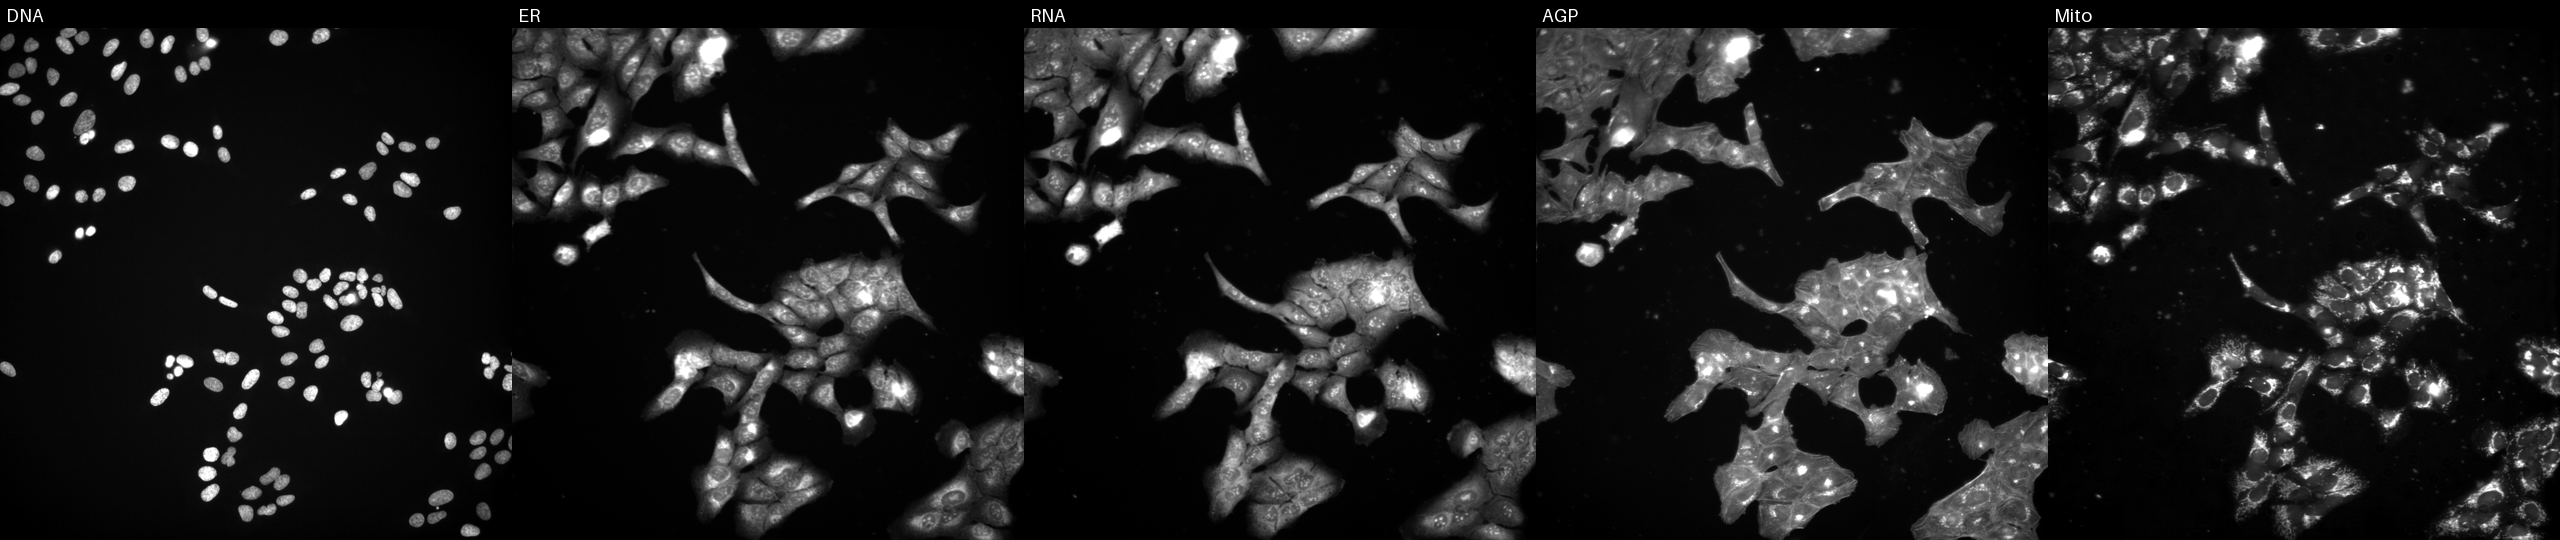
From left to right: DNA (nuclei); ER (endoplasmic reticulum); RNA (nucleoli and cytoplasmic RNA); AGP (actin cytoskeleton, Golgi, and plasma membrane); Mito (mitochondria). U2OS osteosarcoma cells exposed to a small-molecule compound (InChIKey UZPBLLFTUZJQMD-UHFFFAOYSA-N). Cell Painting assay, JUMP-CP dataset.